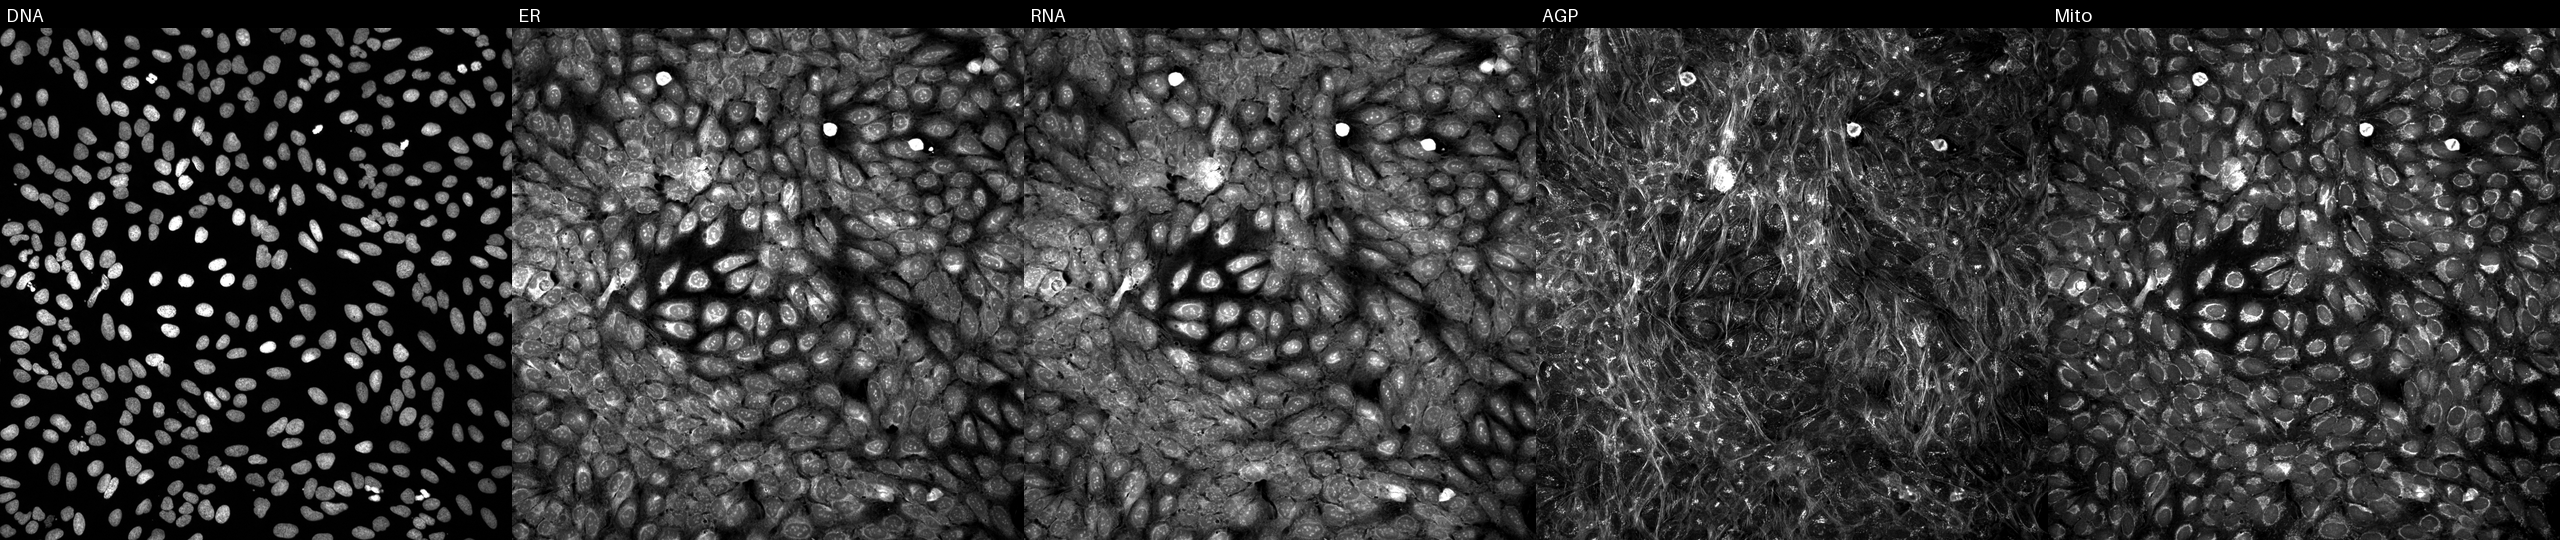
Five-channel Cell Painting image of U2OS cells treated with dexamethasone (positive-control compound) (JUMP id JCP2022_025848). Panels show, left to right, Hoechst 33342, concanavalin A, SYTO 14, phalloidin and WGA, MitoTracker.